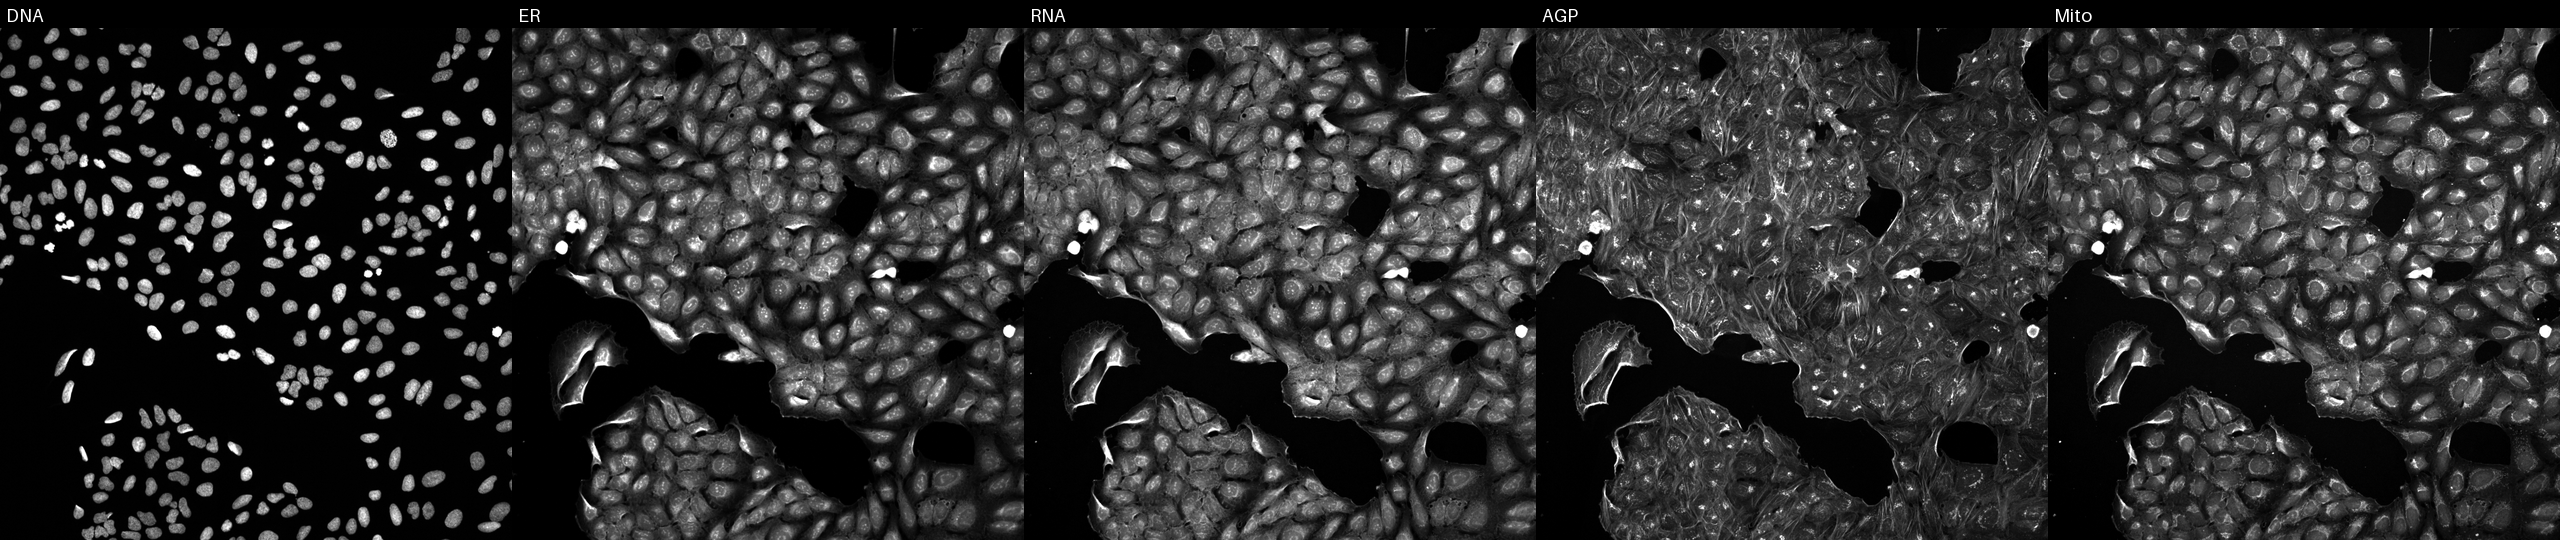
Panels show, left to right, DNA (nuclei); ER (endoplasmic reticulum); RNA (nucleoli and cytoplasmic RNA); AGP (actin cytoskeleton, Golgi, and plasma membrane); Mito (mitochondria). U2OS osteosarcoma cells exposed to a small-molecule compound (InChIKey BVCCAEZBIUHECP-UHFFFAOYSA-N). Cell Painting assay, JUMP-CP dataset.